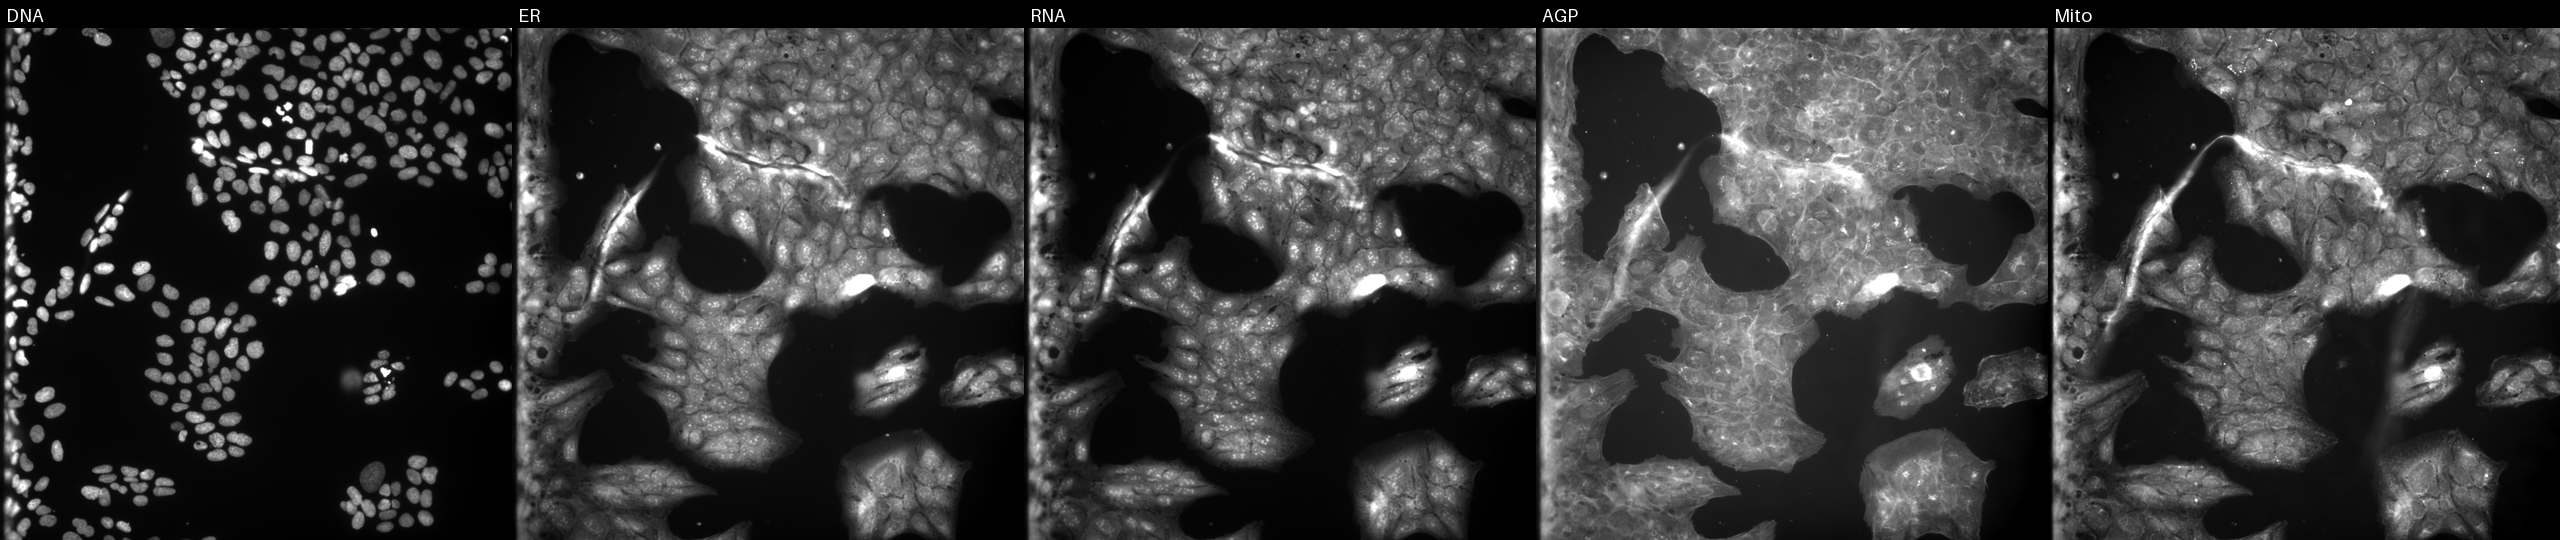
U2OS cells, Cell Painting assay, perturbed with a small-molecule compound (InChIKey IBCXZJCWDGCXQT-UHFFFAOYSA-N). Channels (left→right): Hoechst 33342, concanavalin A, SYTO 14, phalloidin and WGA, MitoTracker. Each panel is percentile-stretched 16-bit fluorescence.